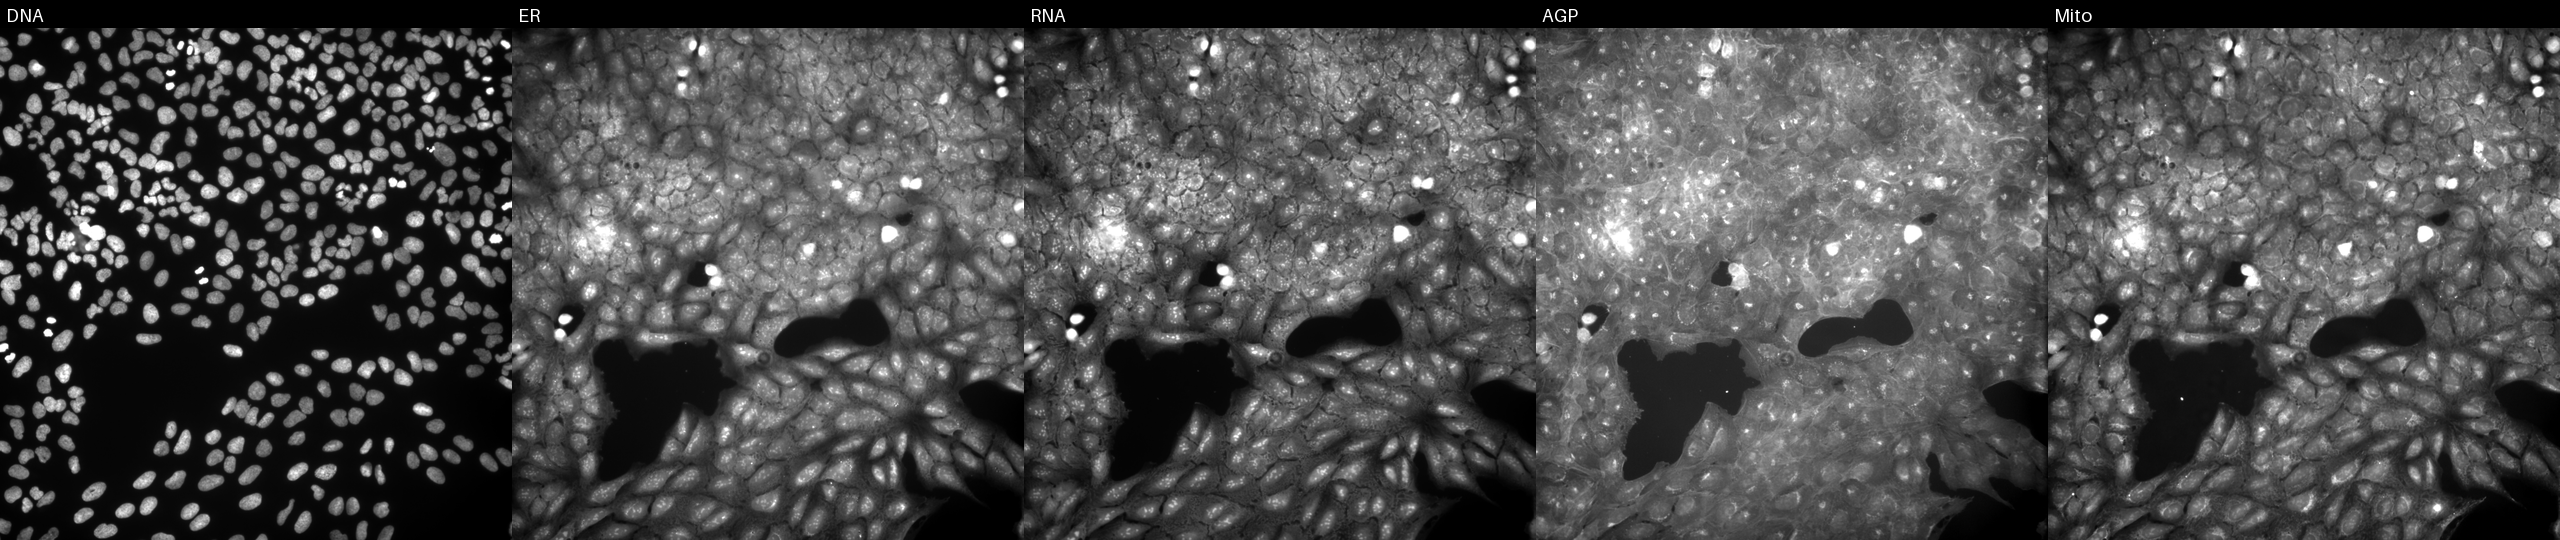
This image strip shows the five Cell Painting channels for a single field of U2OS cells treated with a small-molecule compound (InChIKey QMQFDKQSPKYSSS-UHFFFAOYSA-N) [SMILES: Cc1ccc2c(c1)C(c1ccccc1)N(C(=O)c1cccc([N+](=O)[O-])c1)CC(=O)N2] (JUMP id JCP2022_074483). Channels (left→right): DNA, ER, RNA, AGP, and Mito.